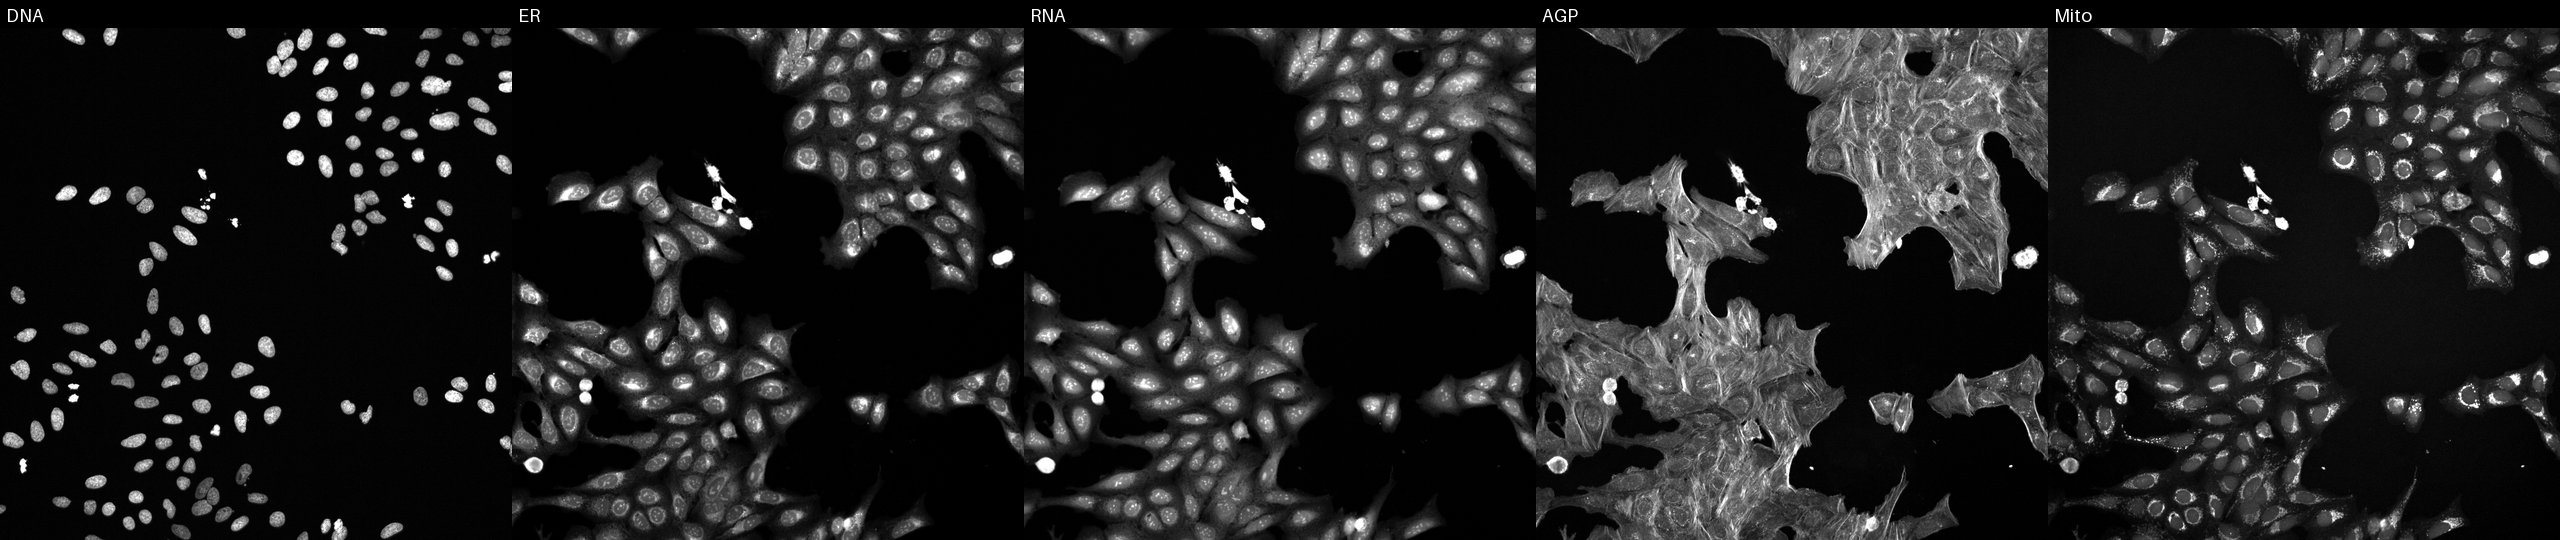
Five-channel Cell Painting image of U2OS cells treated with a small-molecule compound [SMILES: O=C(Nc1ccc(F)c(Cl)c1)C1CCN(C(=O)c2ccco2)CC1]. From left to right: DNA (nuclei); ER (endoplasmic reticulum); RNA (nucleoli and cytoplasmic RNA); AGP (actin cytoskeleton, Golgi, and plasma membrane); Mito (mitochondria).